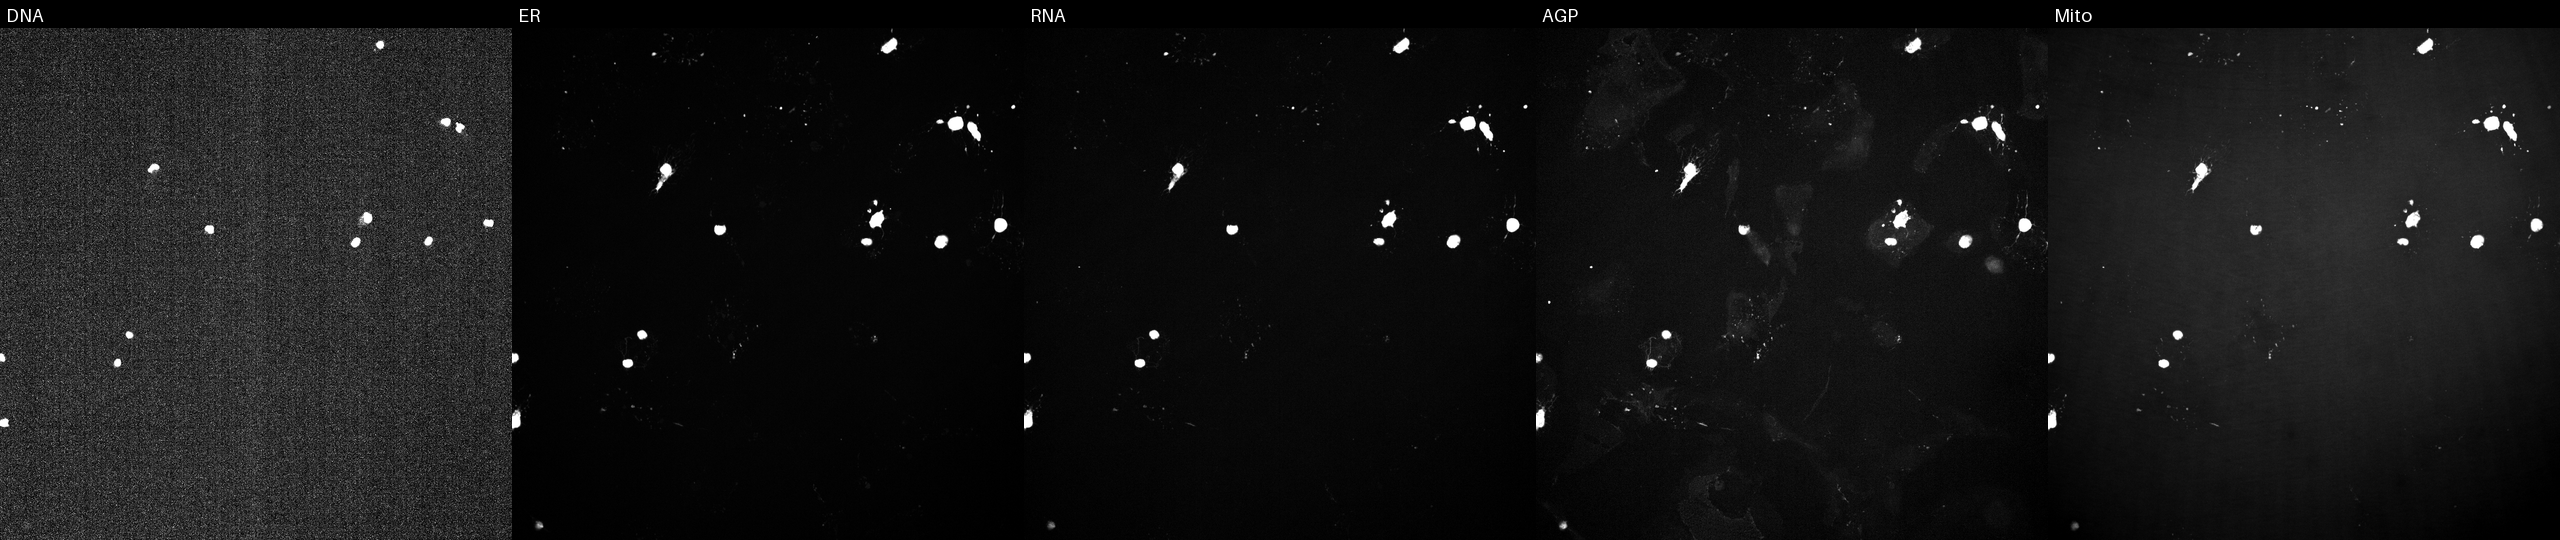
JUMP Cell Painting — TARGET2 plate. U2OS cells perturbed with a small-molecule compound (InChIKey XUZQTIZWMHMWOC-UHFFFAOYSA-N) (JUMP id JCP2022_106219). The five panels, left to right, show DNA (nuclei); ER (endoplasmic reticulum); RNA (nucleoli and cytoplasmic RNA); AGP (actin cytoskeleton, Golgi, and plasma membrane); Mito (mitochondria).